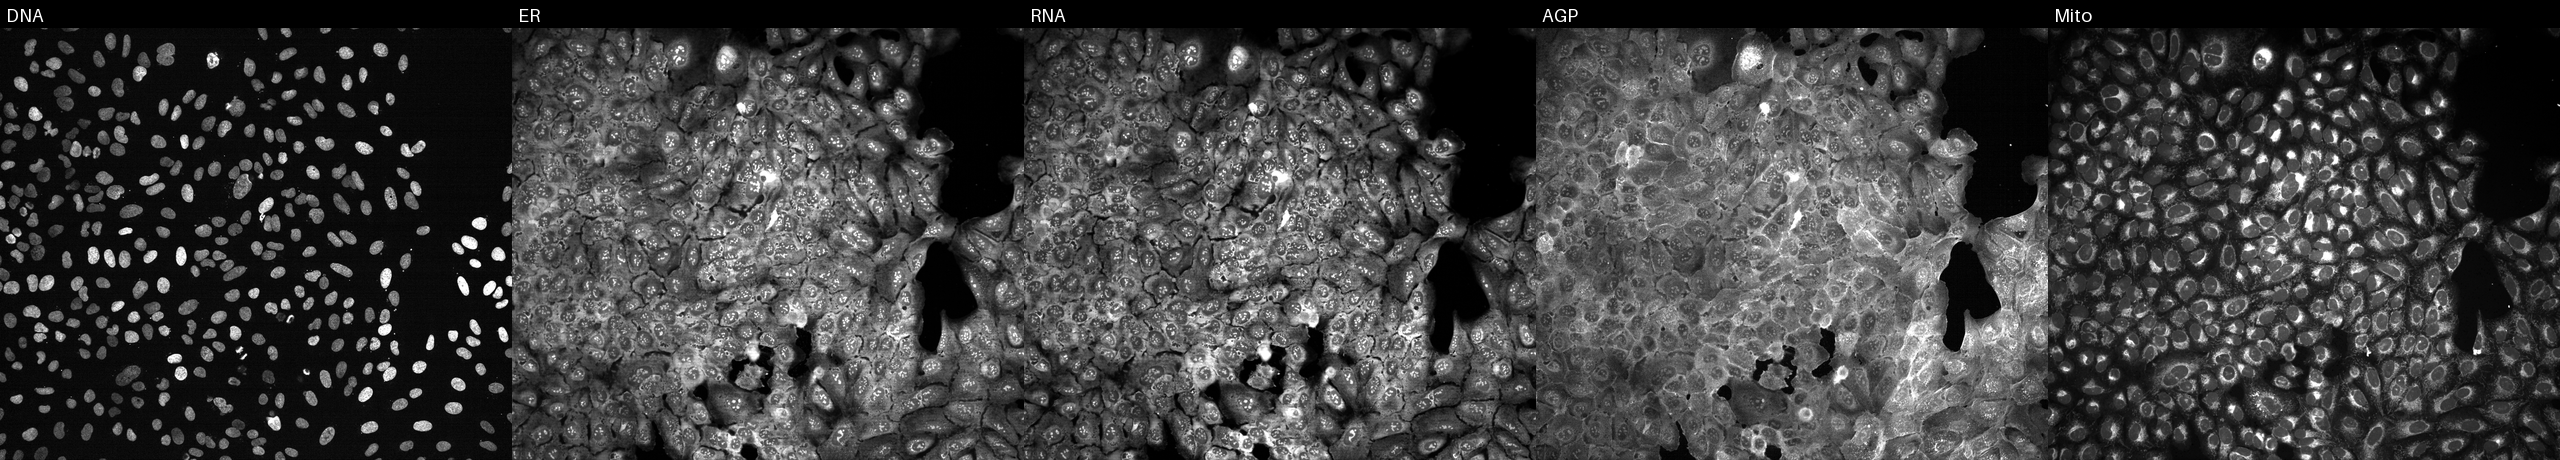
JUMP Cell Painting — CRISPR plate. U2OS cells with XRCC2 knocked out by CRISPR (JUMP id JCP2022_807717). Channels (left→right): Hoechst 33342, concanavalin A, SYTO 14, phalloidin and WGA, MitoTracker.